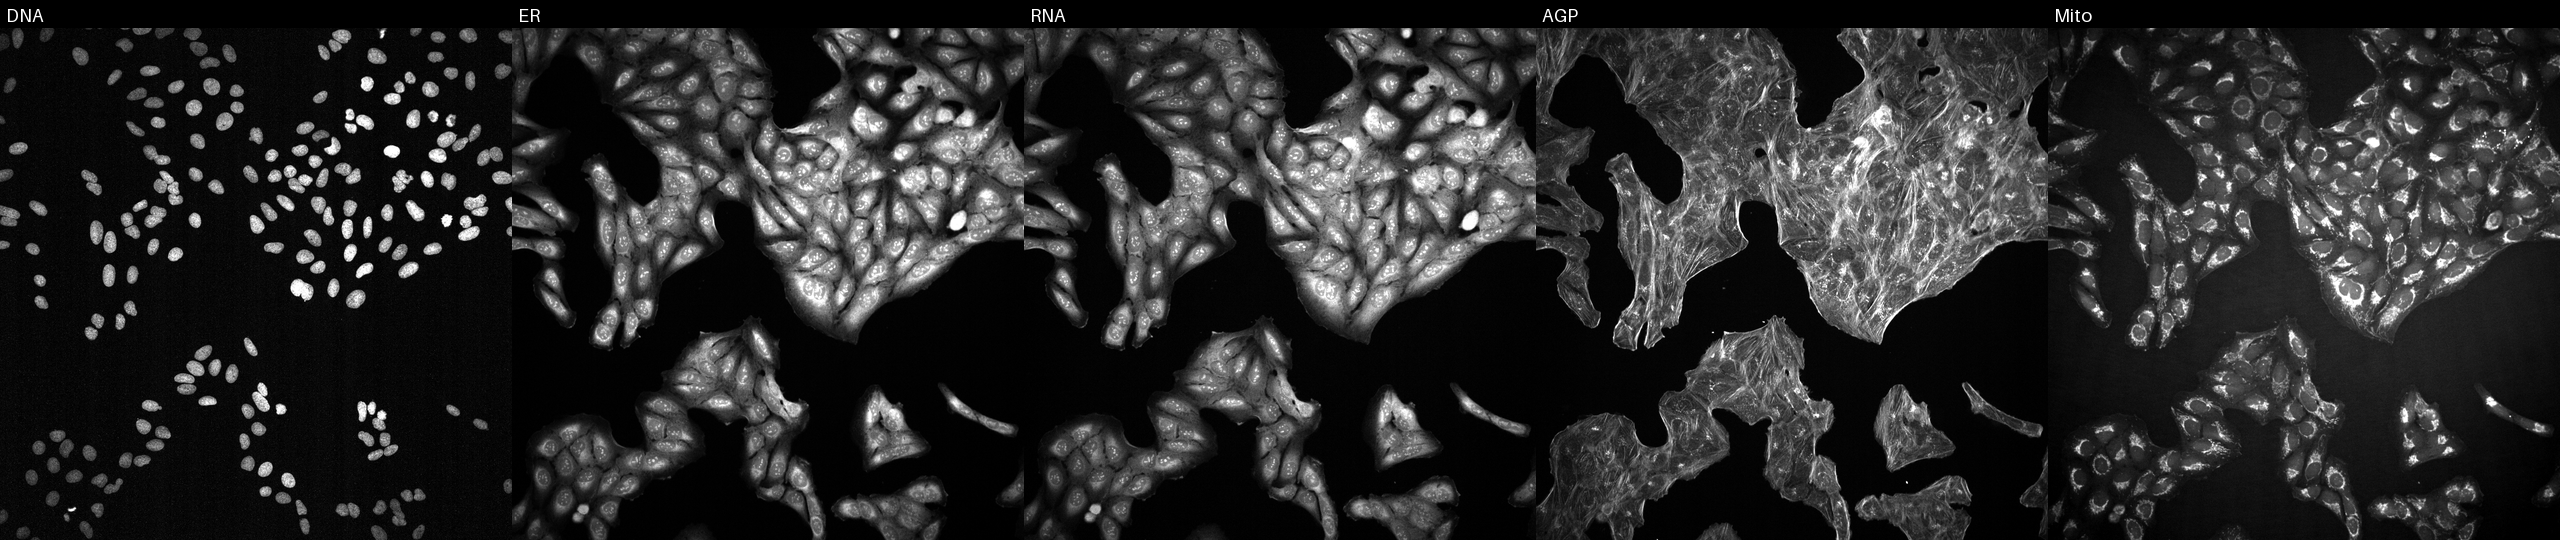
This image strip shows the five Cell Painting channels for a single field of U2OS cells treated with DMSO vehicle only (negative control) (JUMP id JCP2022_033924). From left to right: DNA, ER, RNA, AGP, and Mito. Source 2, plate 1053599503, well E18.